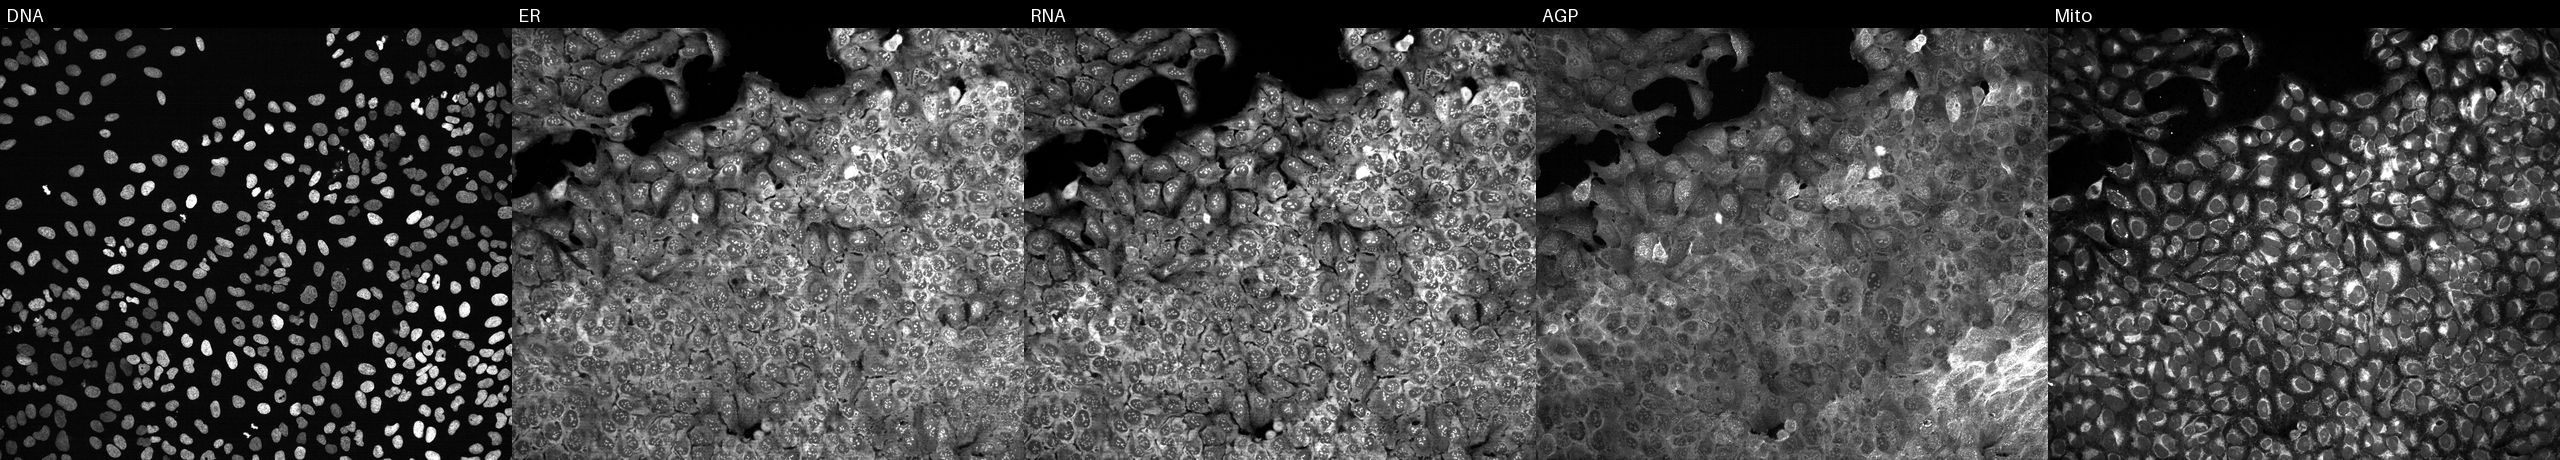
The five panels, left to right, show Hoechst 33342, concanavalin A, SYTO 14, phalloidin and WGA, MitoTracker. U2OS osteosarcoma cells with no CRISPR guide (negative control) (JUMP id JCP2022_800001). Cell Painting assay, JUMP-CP dataset. Source 13, plate CP-CC9-R2-02, well K02.